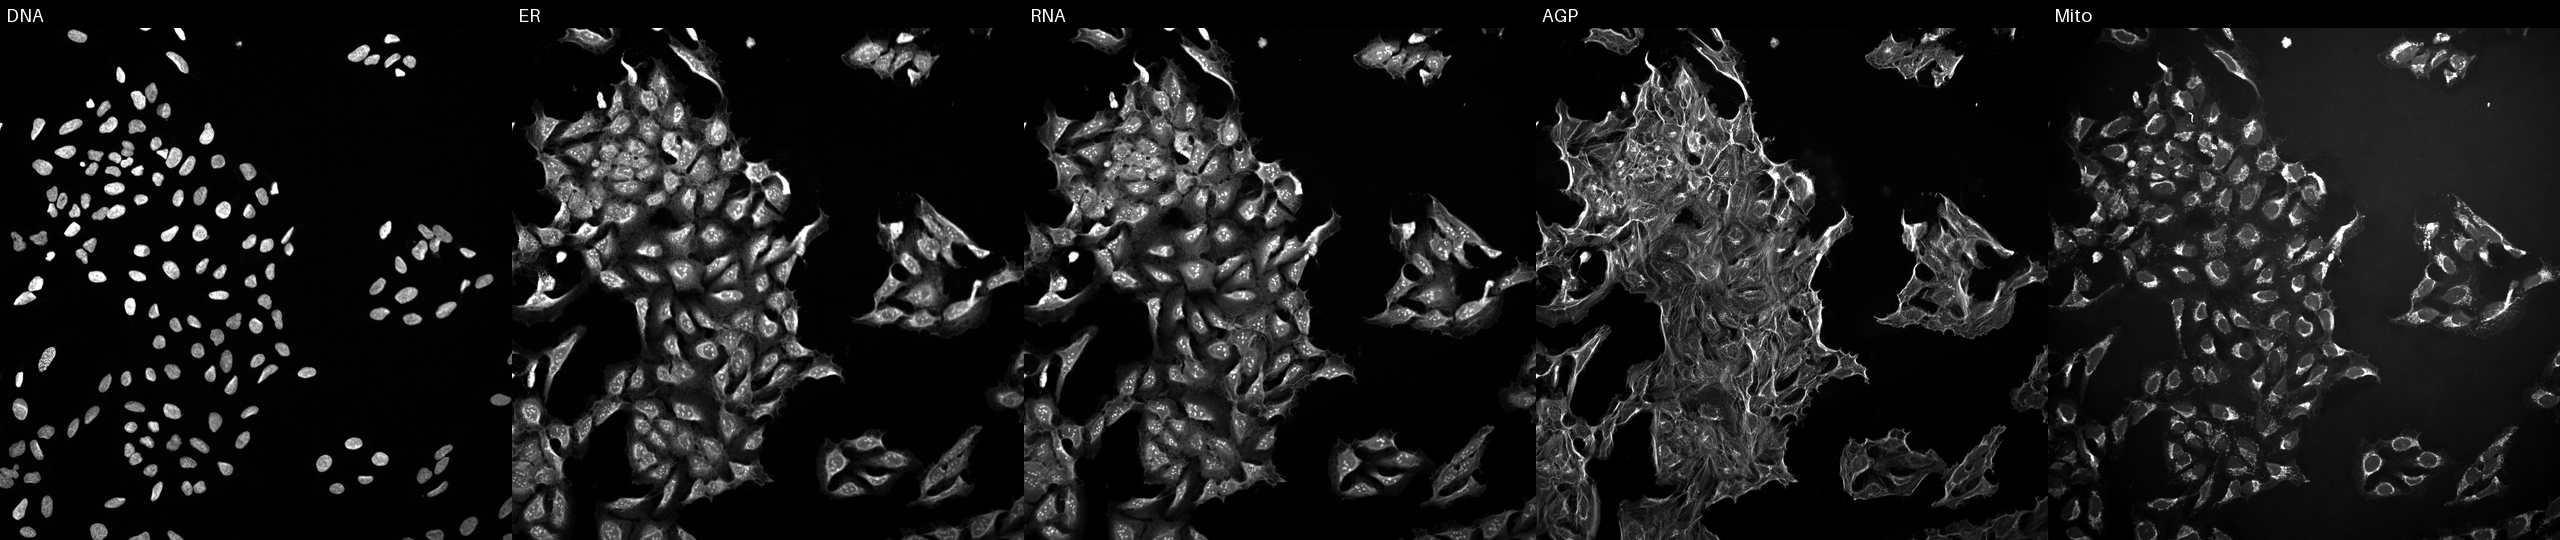
JUMP Cell Painting — TARGET2 plate. U2OS cells exposed to a small-molecule compound. Panels show, left to right, DNA (nuclei); ER (endoplasmic reticulum); RNA (nucleoli and cytoplasmic RNA); AGP (actin cytoskeleton, Golgi, and plasma membrane); Mito (mitochondria).